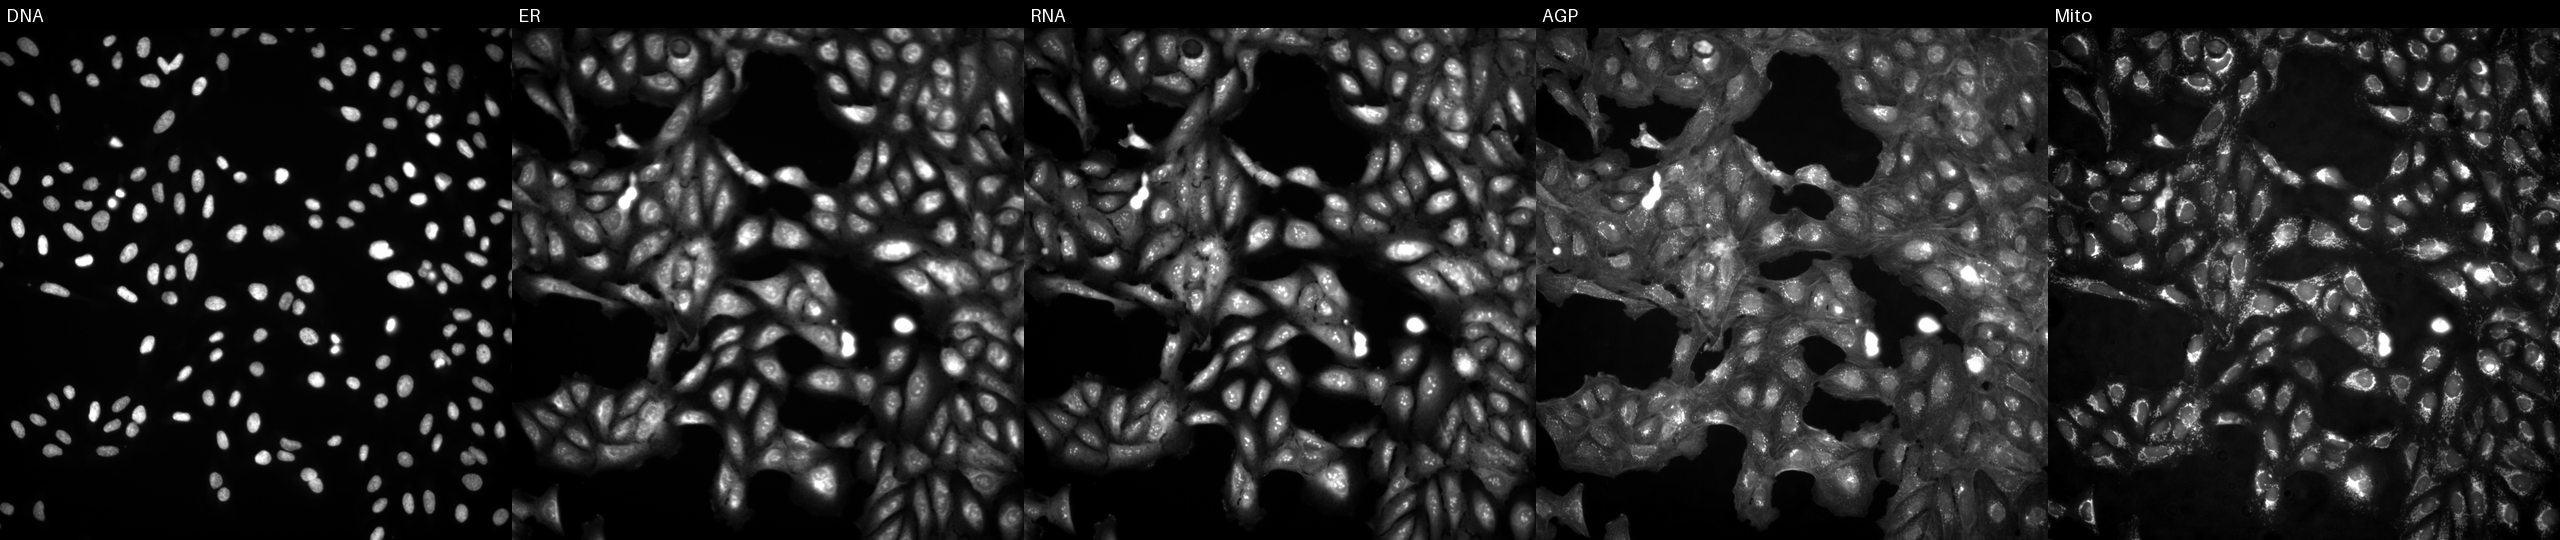
This image strip shows the five Cell Painting channels for a single field of U2OS cells untreated (empty-well control) (JUMP id JCP2022_999999). Channels (left→right): Hoechst 33342, concanavalin A, SYTO 14, phalloidin and WGA, MitoTracker.